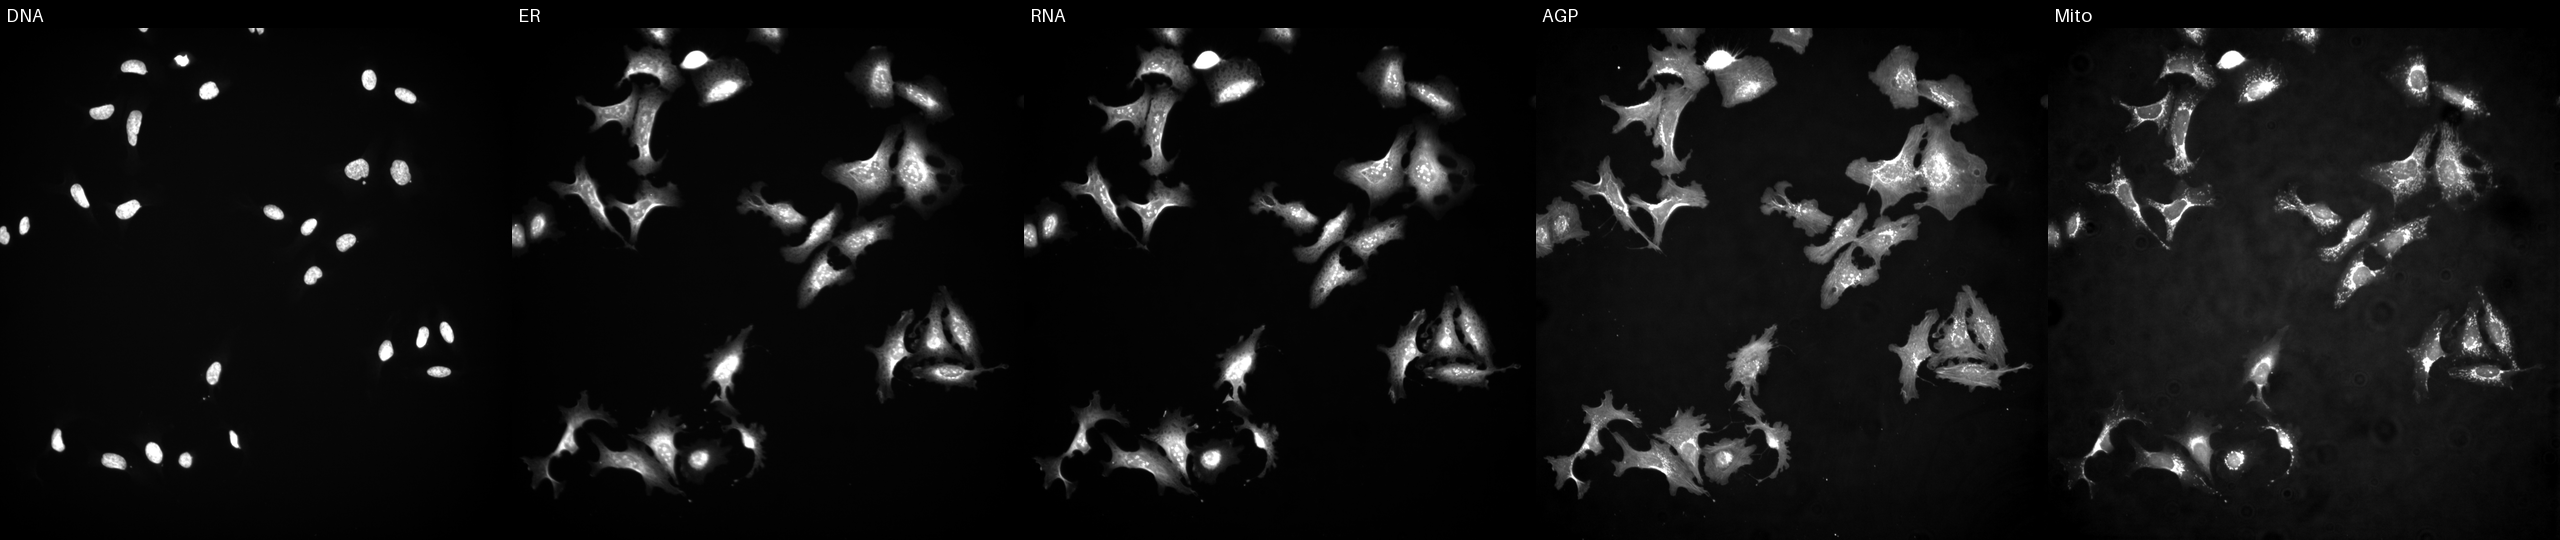
JUMP Cell Painting — ORF plate. U2OS cells transduced with an ORF construct for CDKL1. Channels (left→right): DNA (nuclei); ER (endoplasmic reticulum); RNA (nucleoli and cytoplasmic RNA); AGP (actin cytoskeleton, Golgi, and plasma membrane); Mito (mitochondria).